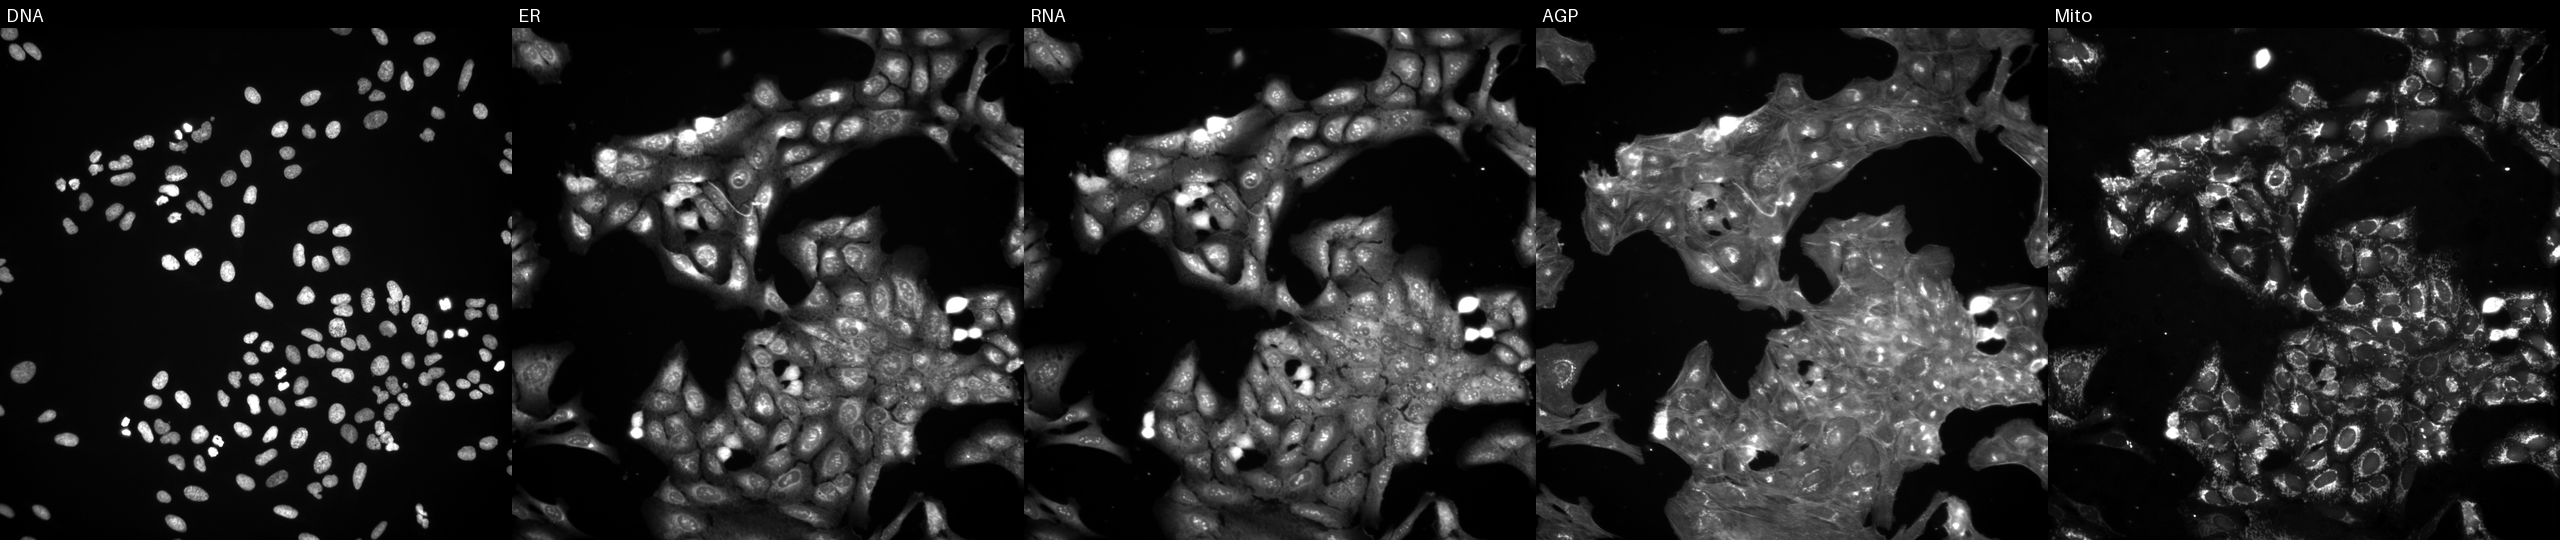
High-content fluorescence microscopy (Cell Painting). Cell line: U2OS. Perturbation: untreated (empty-well control) (JUMP id JCP2022_999999). Panels show, left to right, Hoechst 33342, concanavalin A, SYTO 14, phalloidin and WGA, MitoTracker.